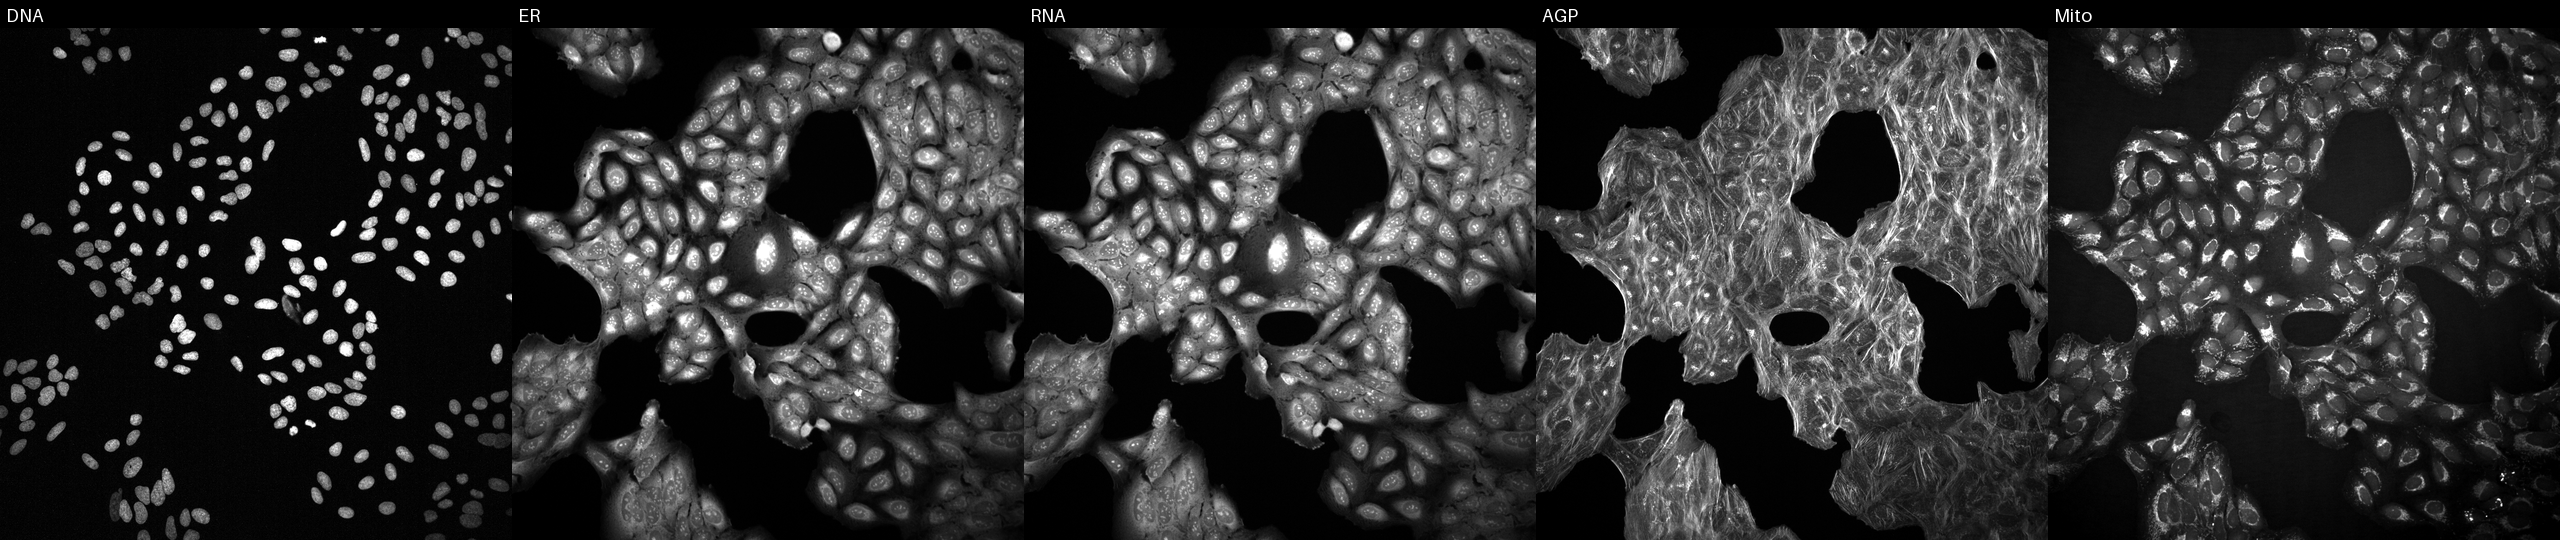
Five-channel Cell Painting image of U2OS cells with an unidentified perturbation (not annotated in JUMP metadata). Channels (left→right): DNA, ER, RNA, AGP, and Mito.